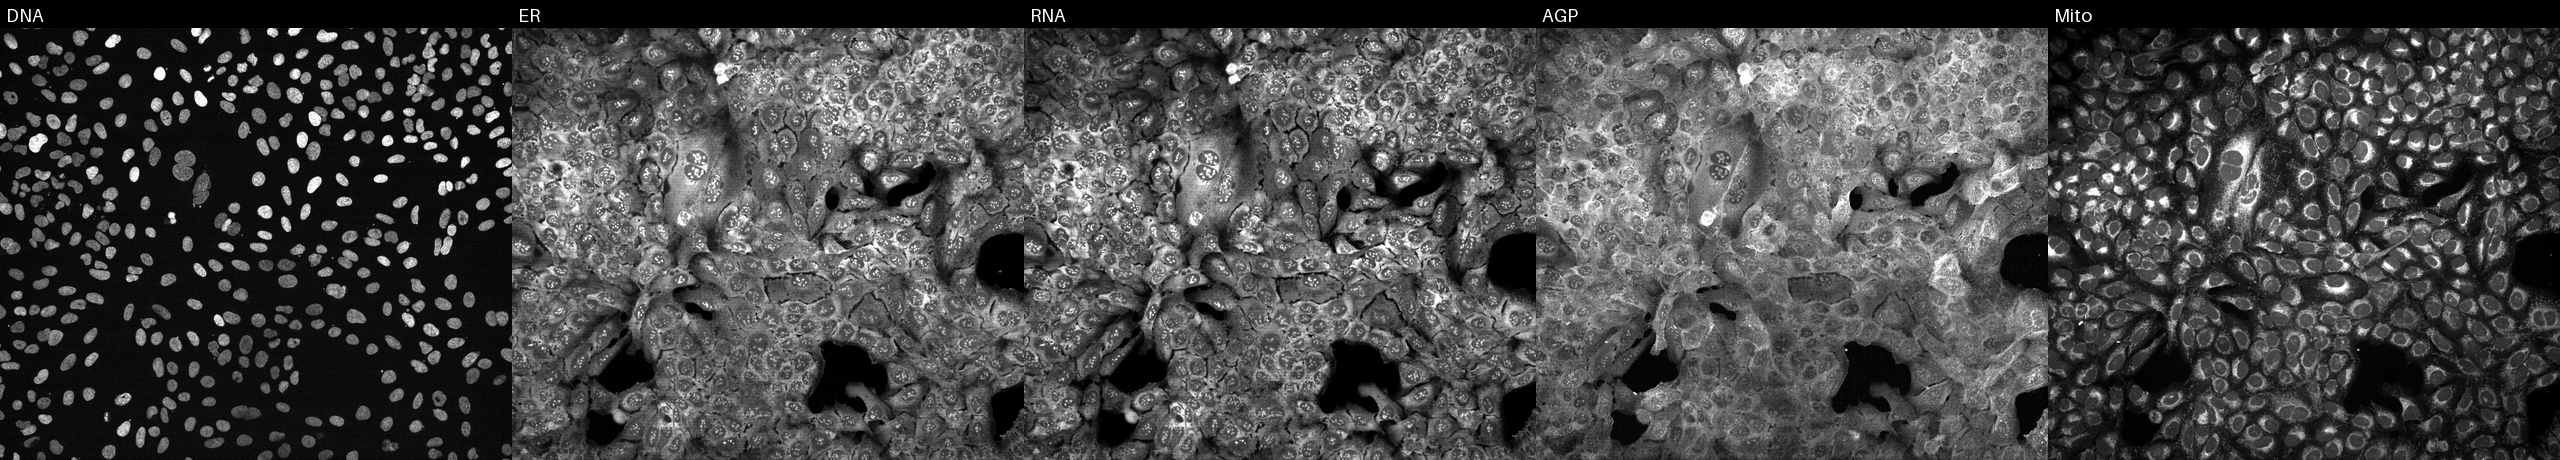
From left to right: DNA, ER, RNA, AGP, and Mito. U2OS osteosarcoma cells with RABGGTB knocked out by CRISPR (JUMP id JCP2022_805793). Cell Painting assay, JUMP-CP dataset.